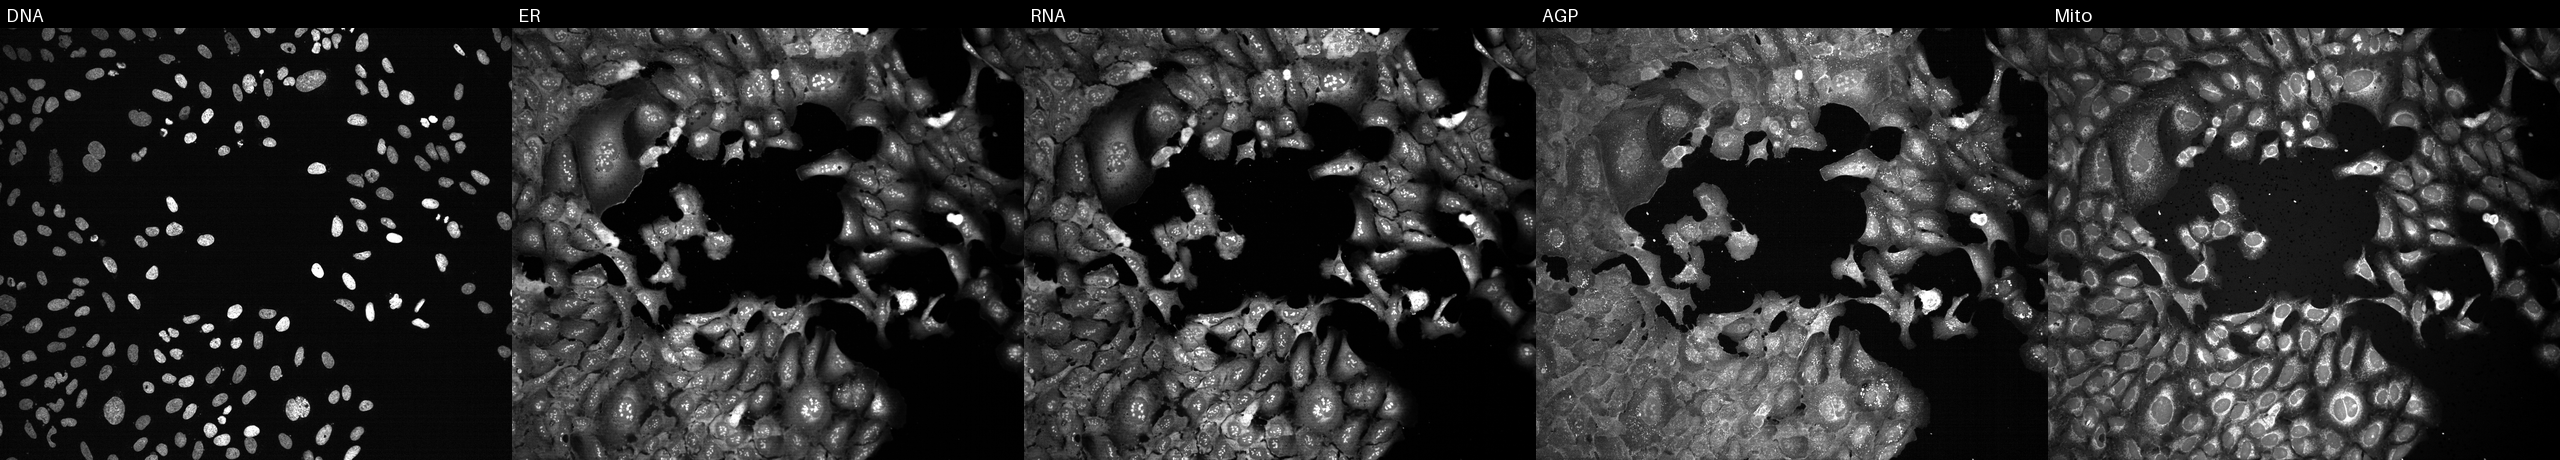
This image strip shows the five Cell Painting channels for a single field of U2OS cells following CRISPR knockout of EIF1. The five panels, left to right, show DNA (nuclei); ER (endoplasmic reticulum); RNA (nucleoli and cytoplasmic RNA); AGP (actin cytoskeleton, Golgi, and plasma membrane); Mito (mitochondria). Source 13, plate CP-CC9-R5-01, well D05.